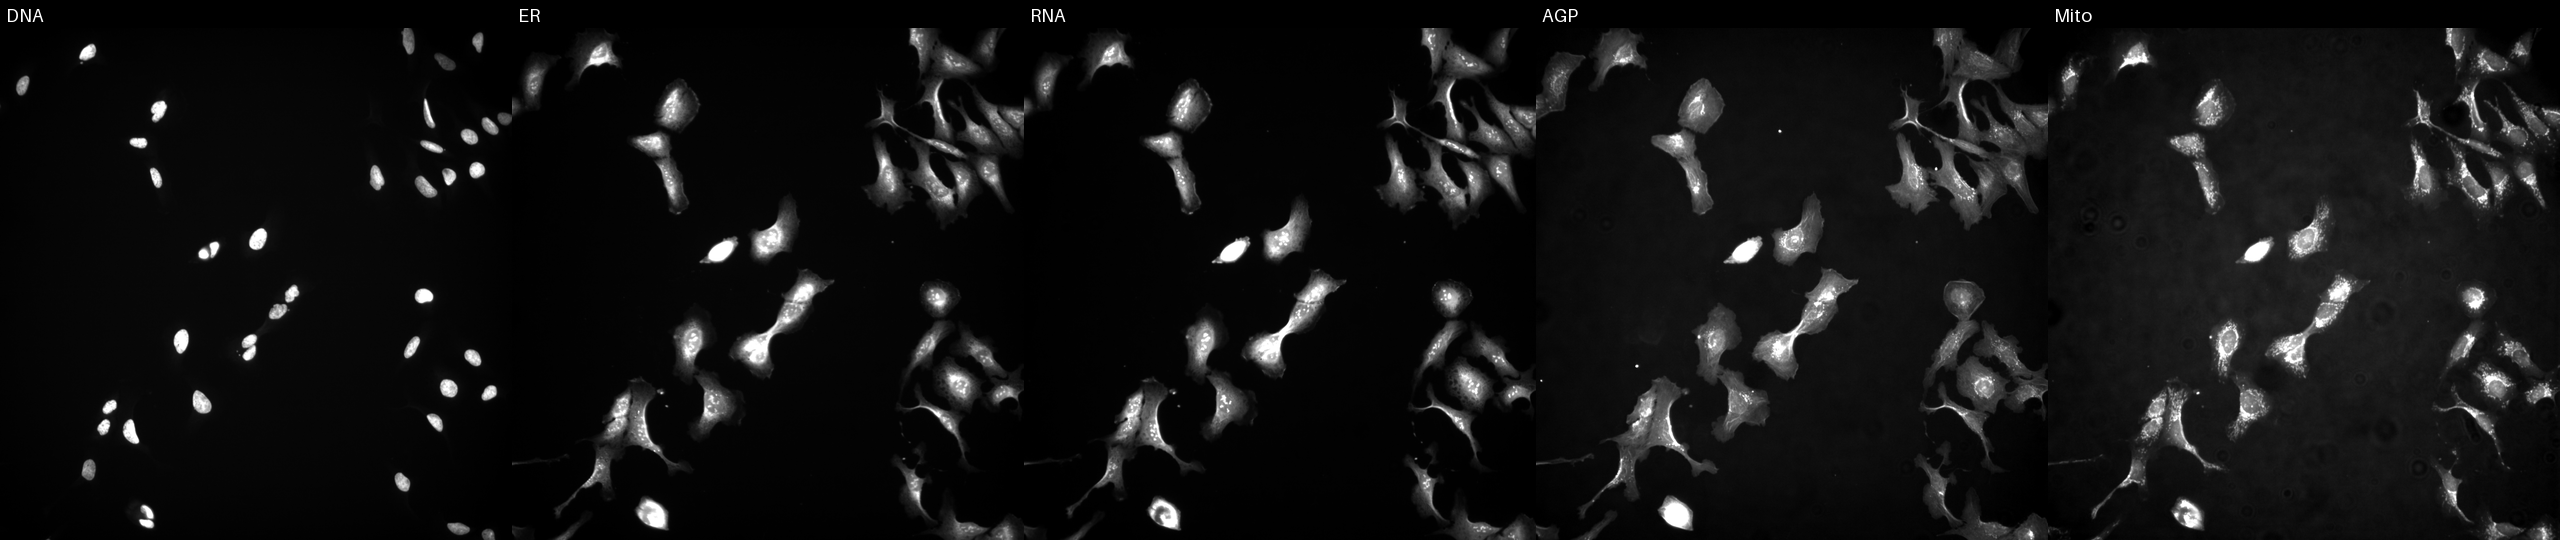
High-content fluorescence microscopy (Cell Painting). Cell line: U2OS. Perturbation: transduced with an ORF construct for ZNF99. Panels show, left to right, DNA (nuclei); ER (endoplasmic reticulum); RNA (nucleoli and cytoplasmic RNA); AGP (actin cytoskeleton, Golgi, and plasma membrane); Mito (mitochondria).